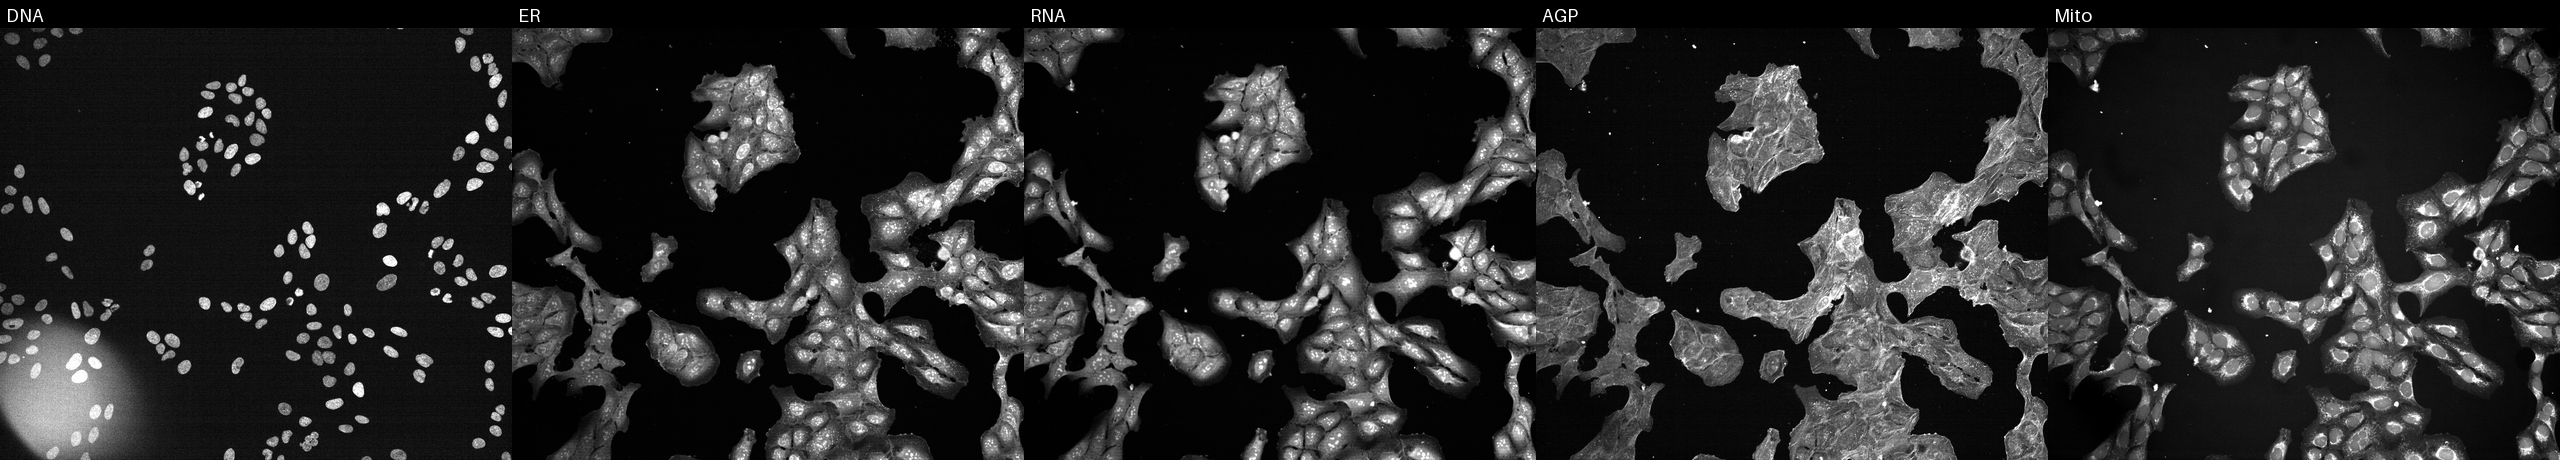
High-content fluorescence microscopy (Cell Painting). Cell line: U2OS. Perturbation: perturbed with a small-molecule compound (InChIKey MENNDDDTIIZDDN-UHFFFAOYSA-N) (JUMP id JCP2022_053626). From left to right: DNA (nuclei); ER (endoplasmic reticulum); RNA (nucleoli and cytoplasmic RNA); AGP (actin cytoskeleton, Golgi, and plasma membrane); Mito (mitochondria). Source 7, plate CP2-SC1-25, well O01.